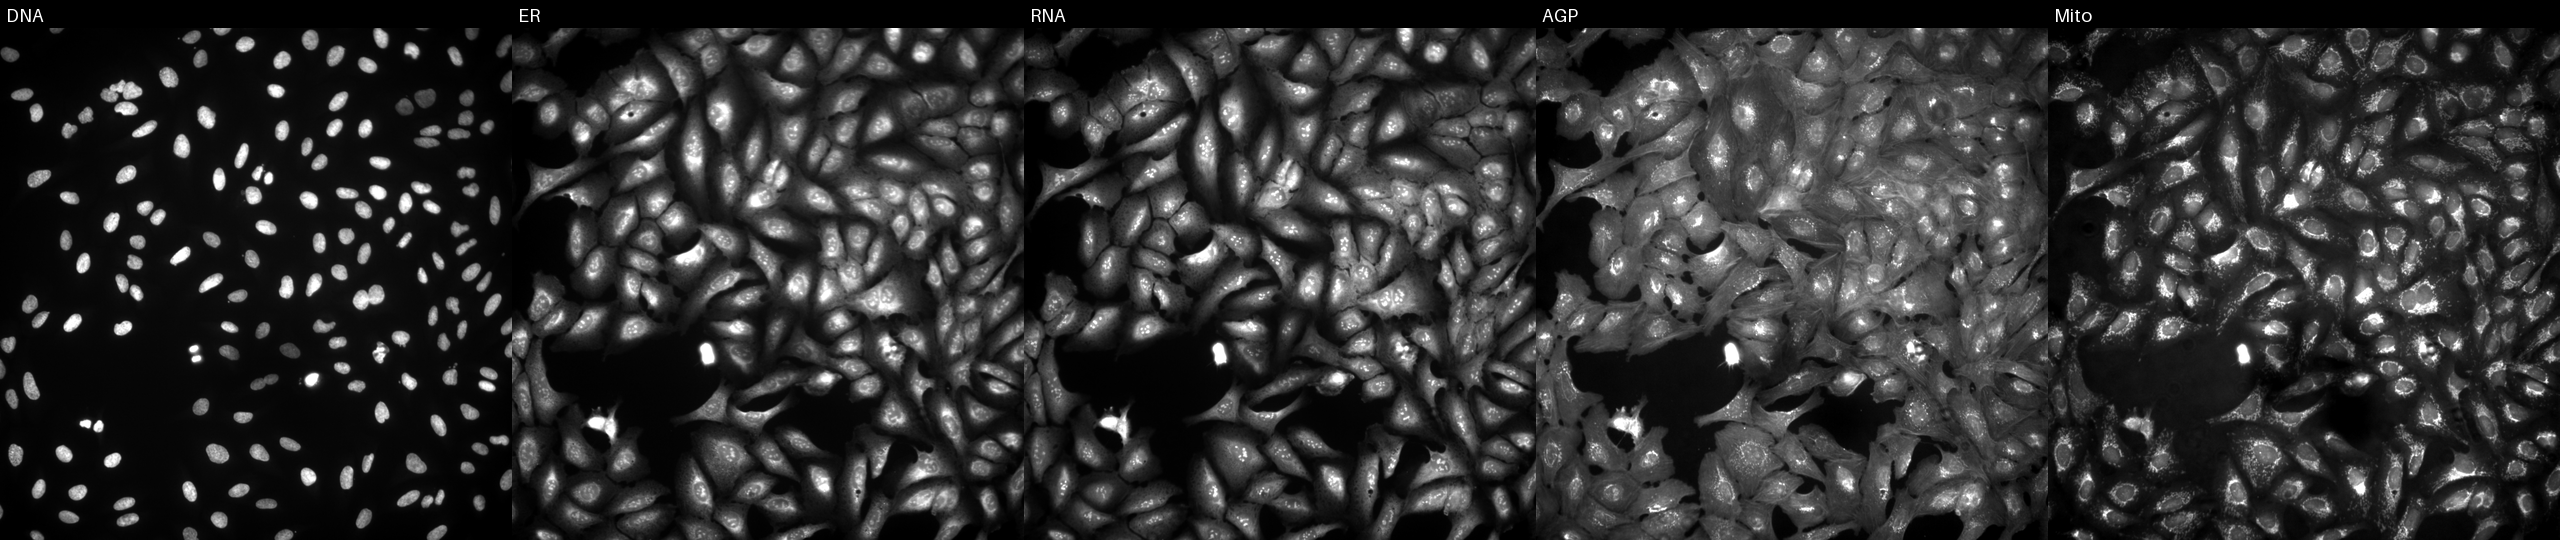
High-content fluorescence microscopy (Cell Painting). Cell line: U2OS. Perturbation: overexpressing CNGA3 via ORF transduction. Channels (left→right): DNA (nuclei); ER (endoplasmic reticulum); RNA (nucleoli and cytoplasmic RNA); AGP (actin cytoskeleton, Golgi, and plasma membrane); Mito (mitochondria). Source 4, plate BR00124790, well C14.